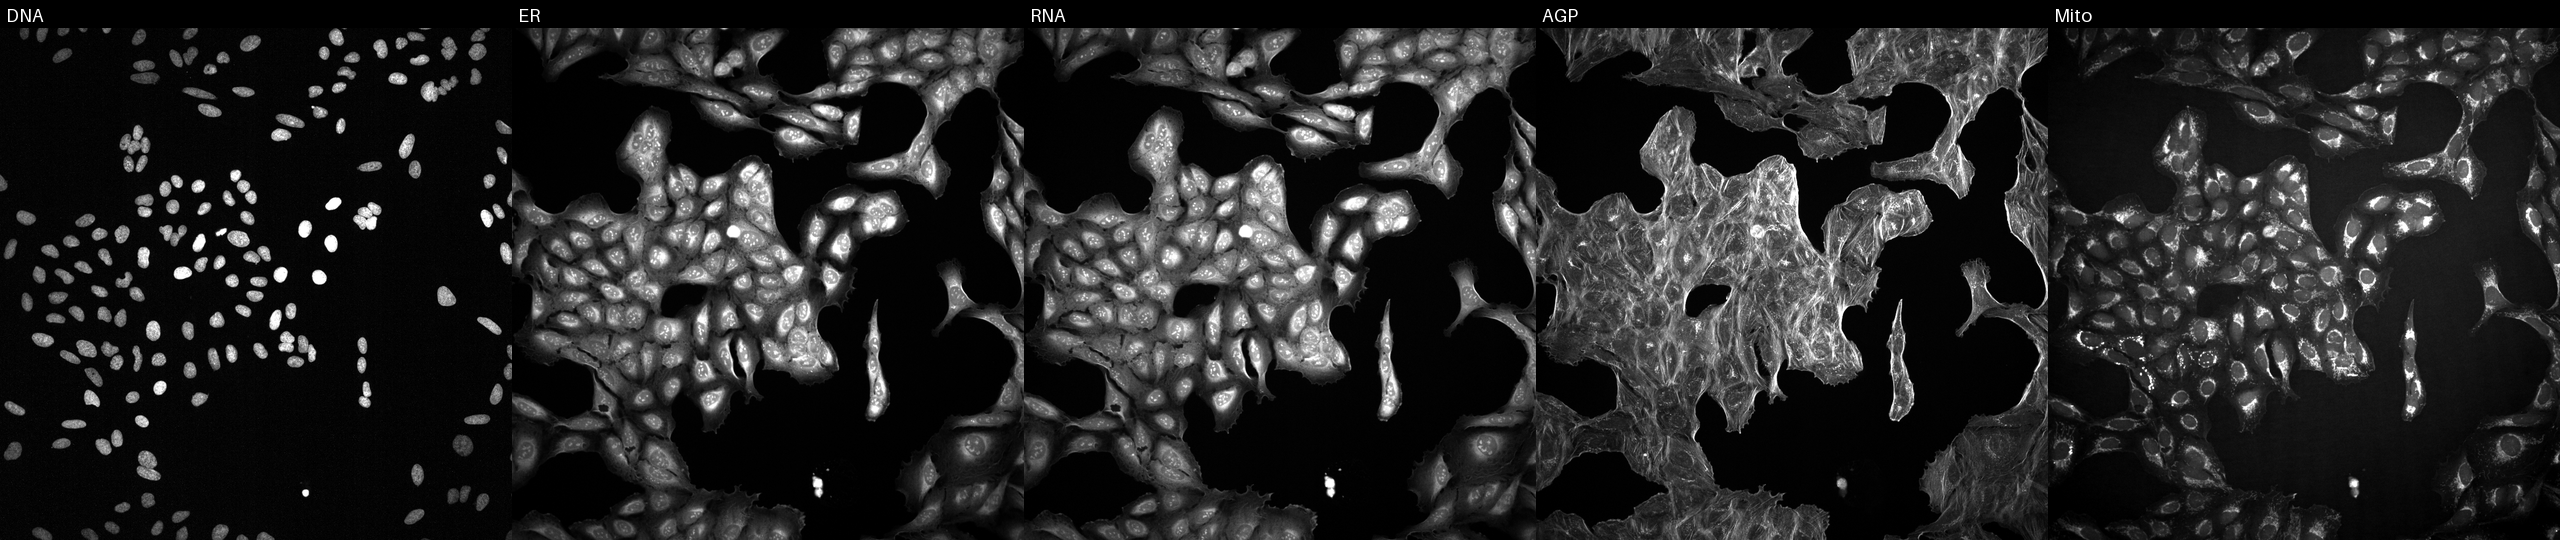
JUMP Cell Painting — COMPOUND plate. U2OS cells exposed to DMSO alone as a negative control (JUMP id JCP2022_033924). Channels (left→right): DNA (nuclei); ER (endoplasmic reticulum); RNA (nucleoli and cytoplasmic RNA); AGP (actin cytoskeleton, Golgi, and plasma membrane); Mito (mitochondria).